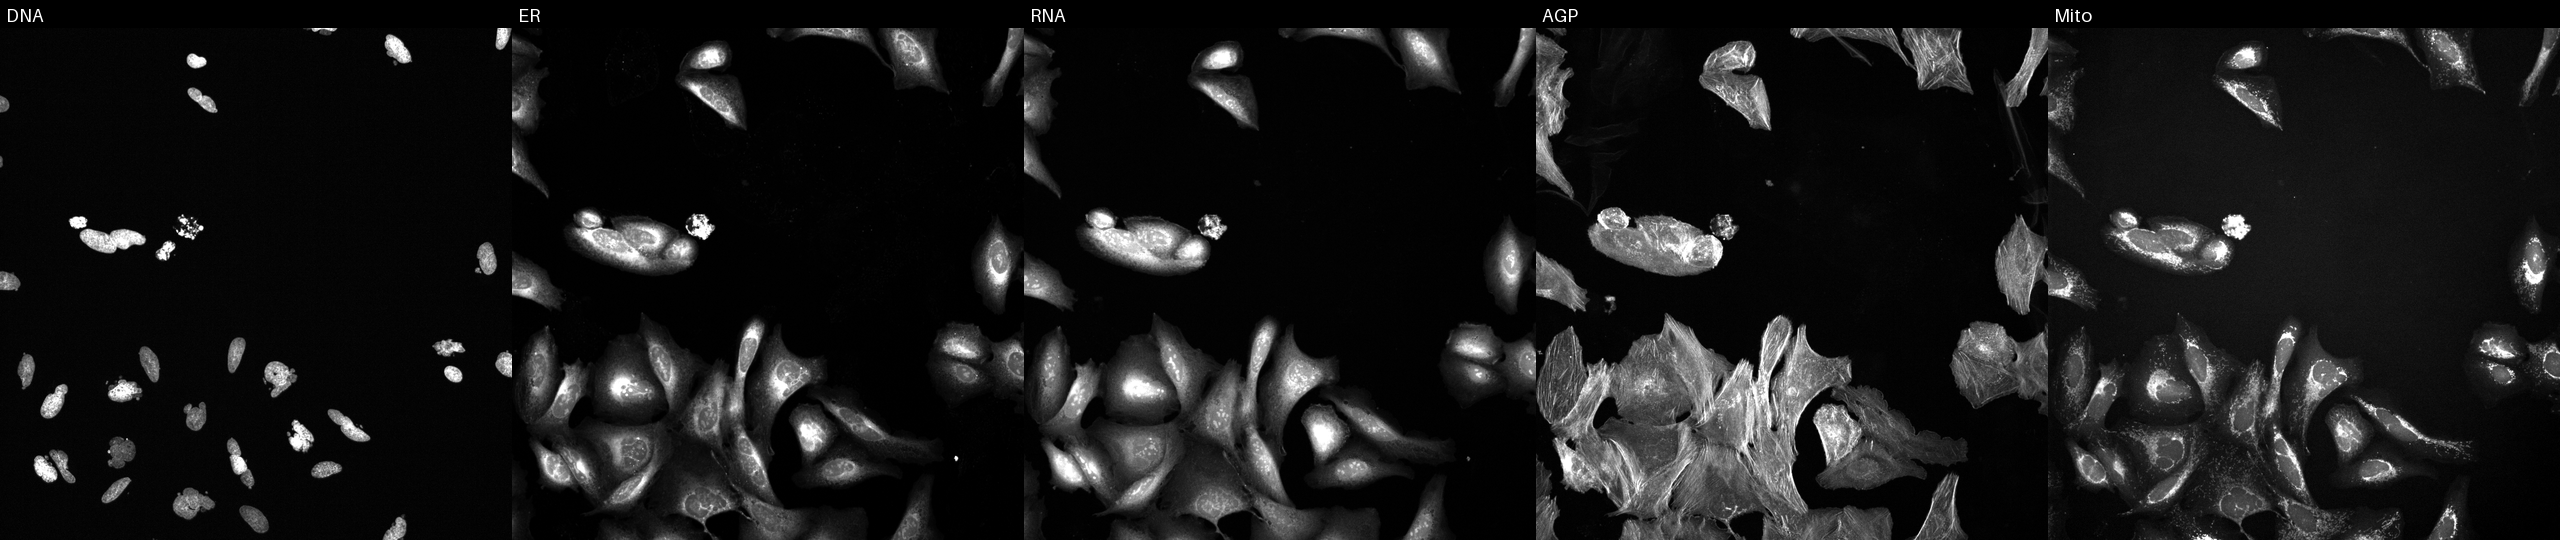
High-content fluorescence microscopy (Cell Painting). Cell line: U2OS. Perturbation: treated with a small-molecule compound (InChIKey KRBSMMVJJVHVCB-UHFFFAOYSA-N) [SMILES: COC(C(=O)n1cc2[nH][nH]c(=NC(O)c3ccc(N4CCN(C)CC4)cc3)c2c1)c1ccccc1]. The five panels, left to right, show DNA, ER, RNA, AGP, and Mito. Source 6, plate 110000293093, well J07.